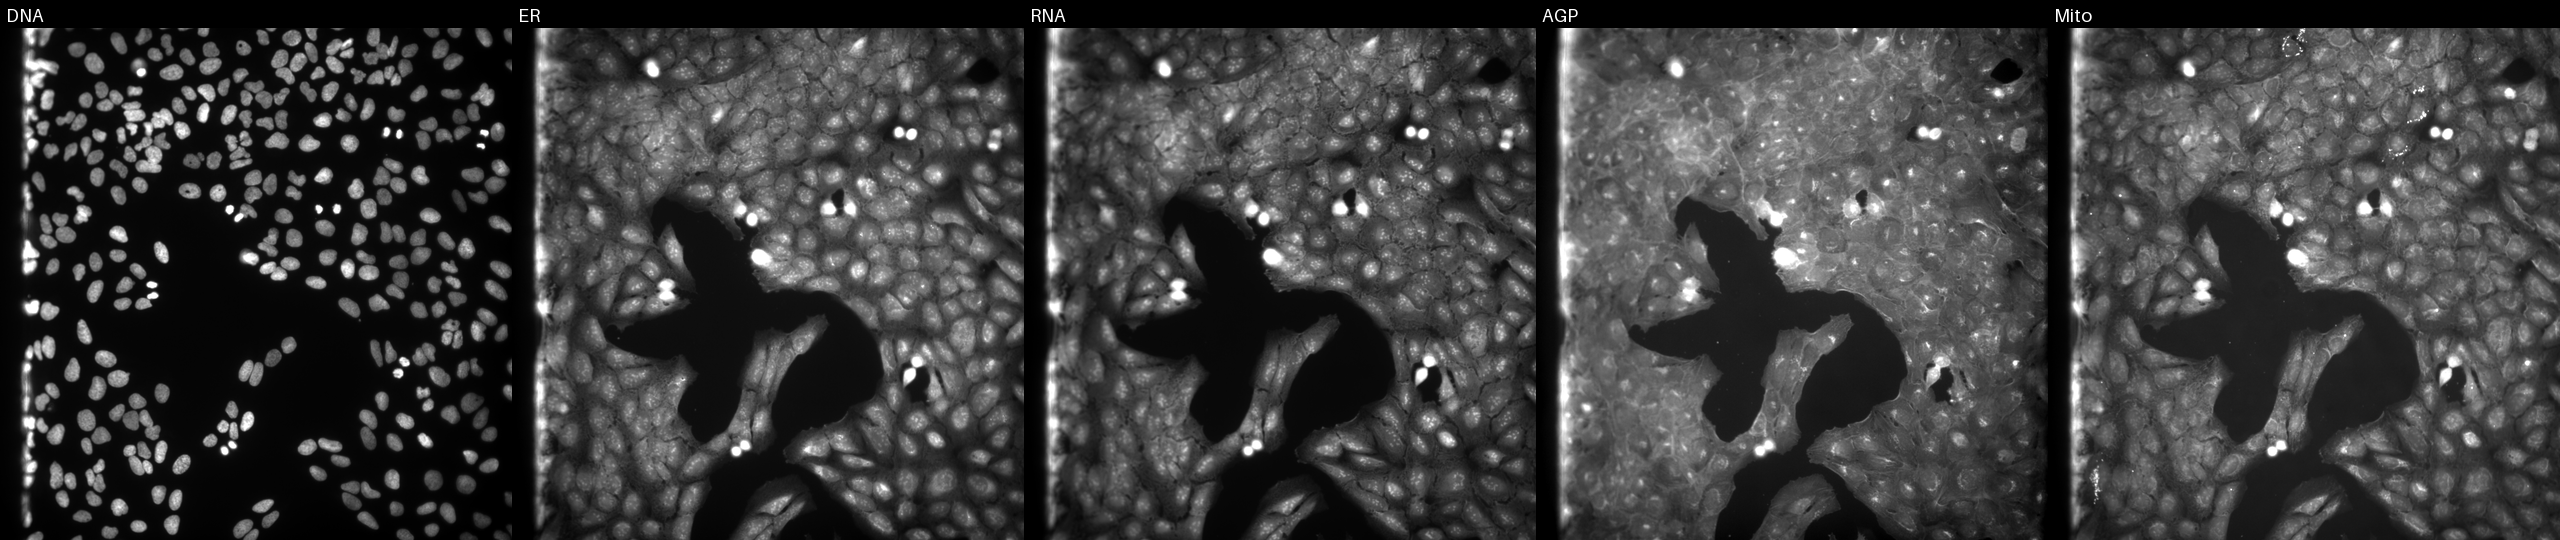
U2OS cells, Cell Painting assay, perturbed with a small-molecule compound (InChIKey YTYFAJJZCOHJPQ-UHFFFAOYSA-N) [SMILES: O=C(NC(=S)Nc1ccccc1[N+](=O)[O-])c1ccccc1Cl]. Channels (left→right): DNA (nuclei); ER (endoplasmic reticulum); RNA (nucleoli and cytoplasmic RNA); AGP (actin cytoskeleton, Golgi, and plasma membrane); Mito (mitochondria). Each panel is percentile-stretched 16-bit fluorescence.